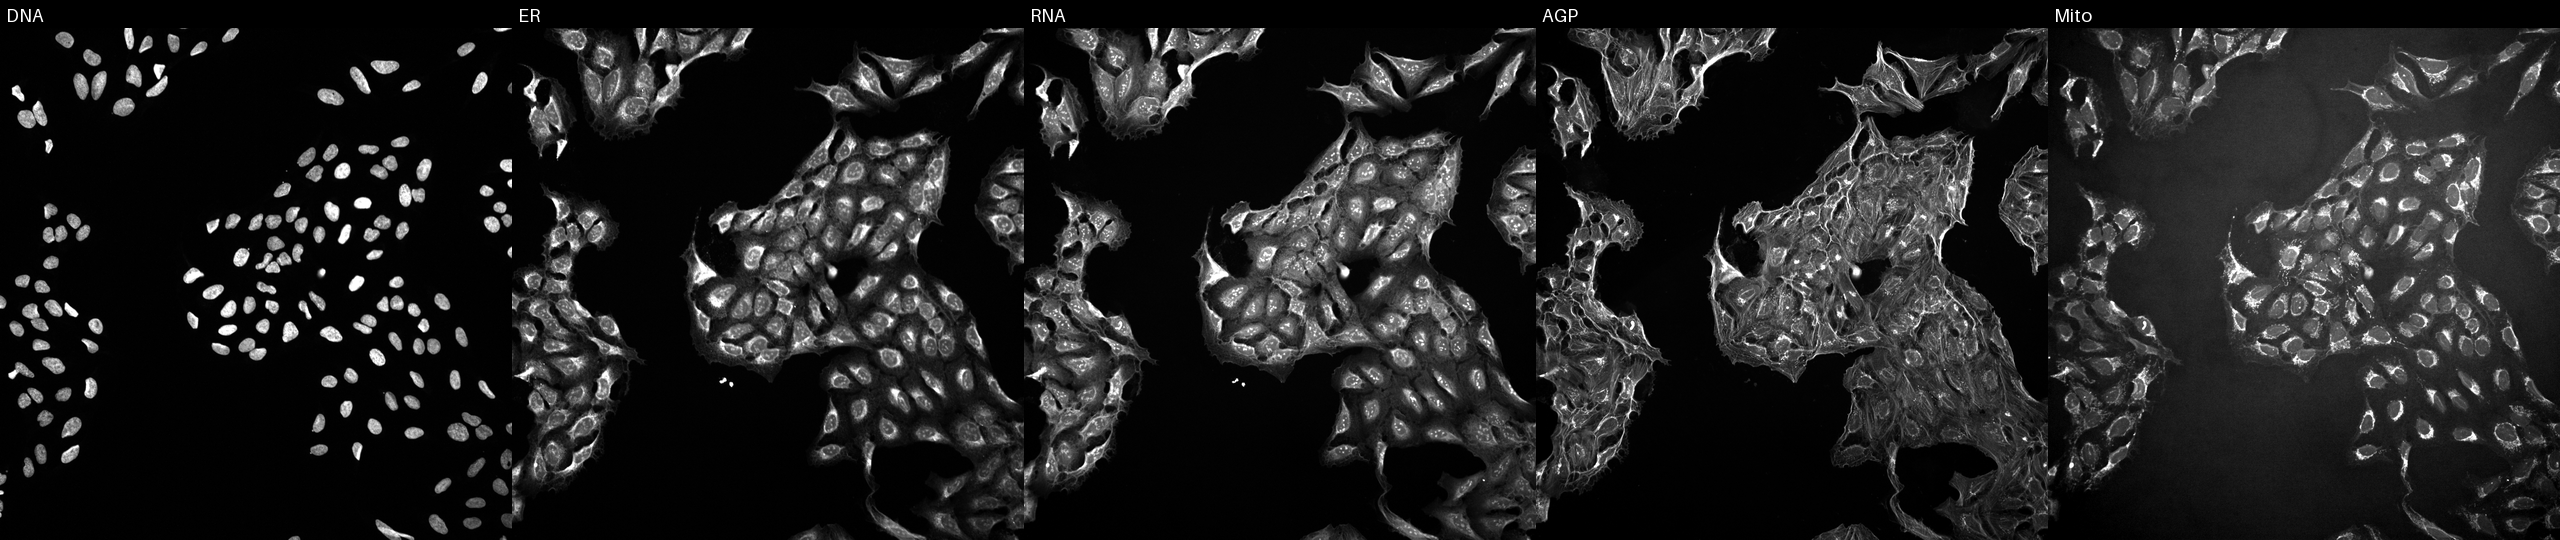
Five-channel Cell Painting image of U2OS cells treated with a small-molecule compound (InChIKey OWJXEFIRWMCFND-UHFFFAOYSA-N) (JUMP id JCP2022_066571). The five panels, left to right, show Hoechst 33342, concanavalin A, SYTO 14, phalloidin and WGA, MitoTracker. Source 10, plate Dest210531-152324, well A08.